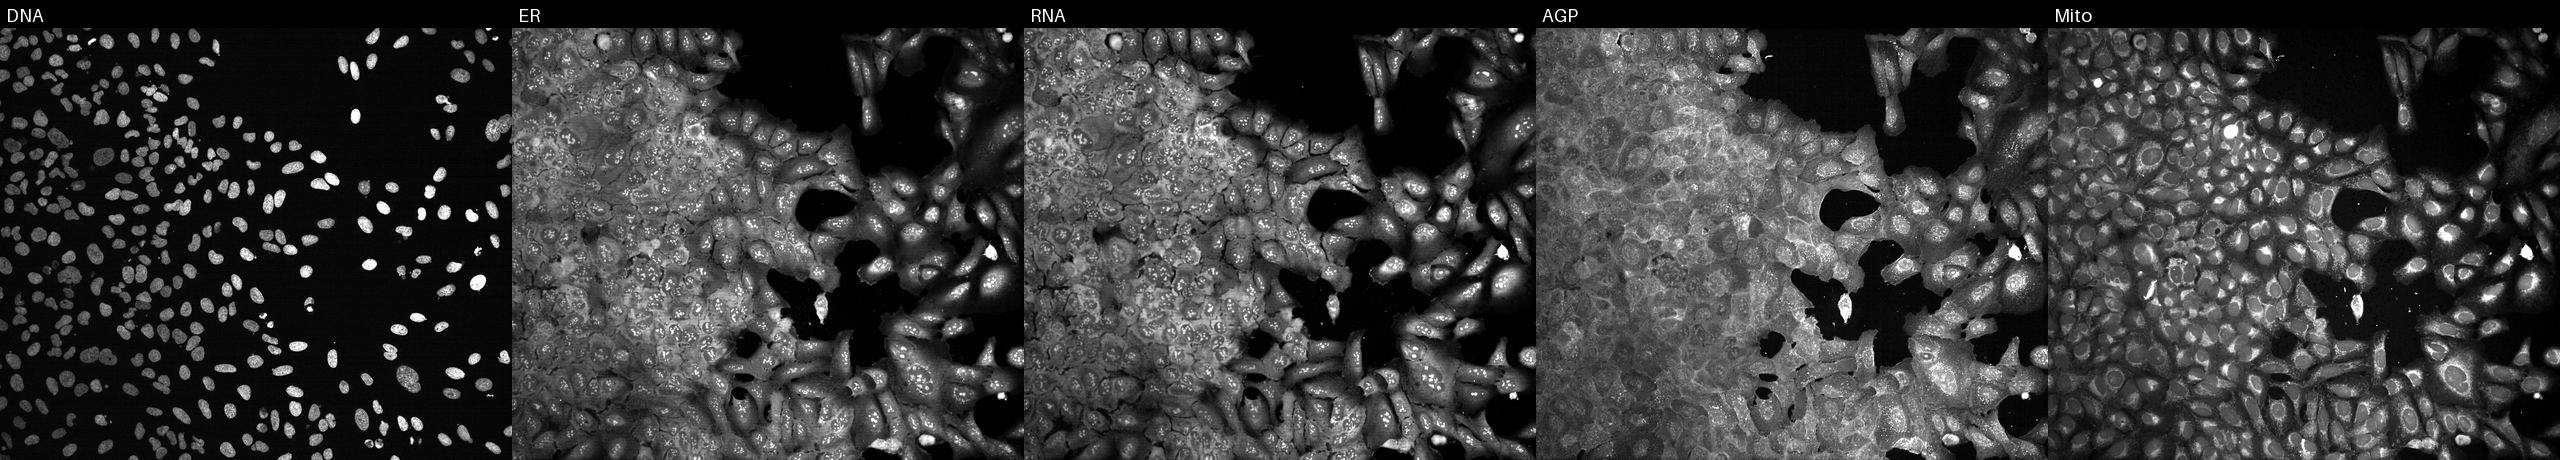
High-content fluorescence microscopy (Cell Painting). Cell line: U2OS. Perturbation: CRISPR-edited to disrupt FAHD2B. The five panels, left to right, show DNA, ER, RNA, AGP, and Mito. Source 13, plate CP-CC9-R5-01, well O03.